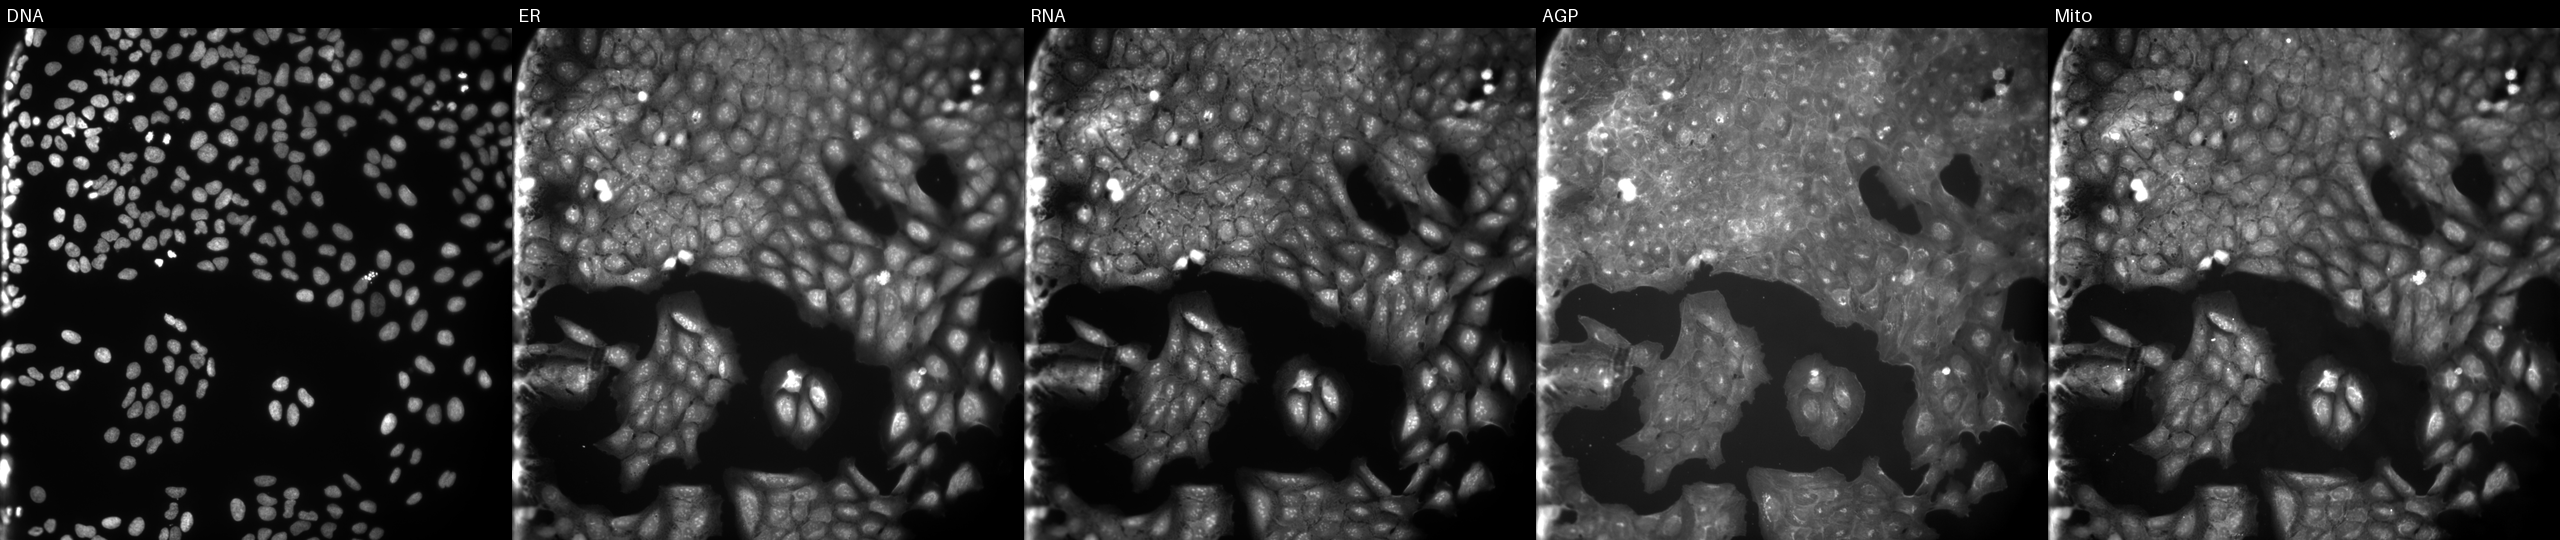
High-content fluorescence microscopy (Cell Painting). Cell line: U2OS. Perturbation: perturbed with a small-molecule compound (JUMP id JCP2022_112174). Channels (left→right): DNA (nuclei); ER (endoplasmic reticulum); RNA (nucleoli and cytoplasmic RNA); AGP (actin cytoskeleton, Golgi, and plasma membrane); Mito (mitochondria). Source 9, plate GR00003381, well S04.